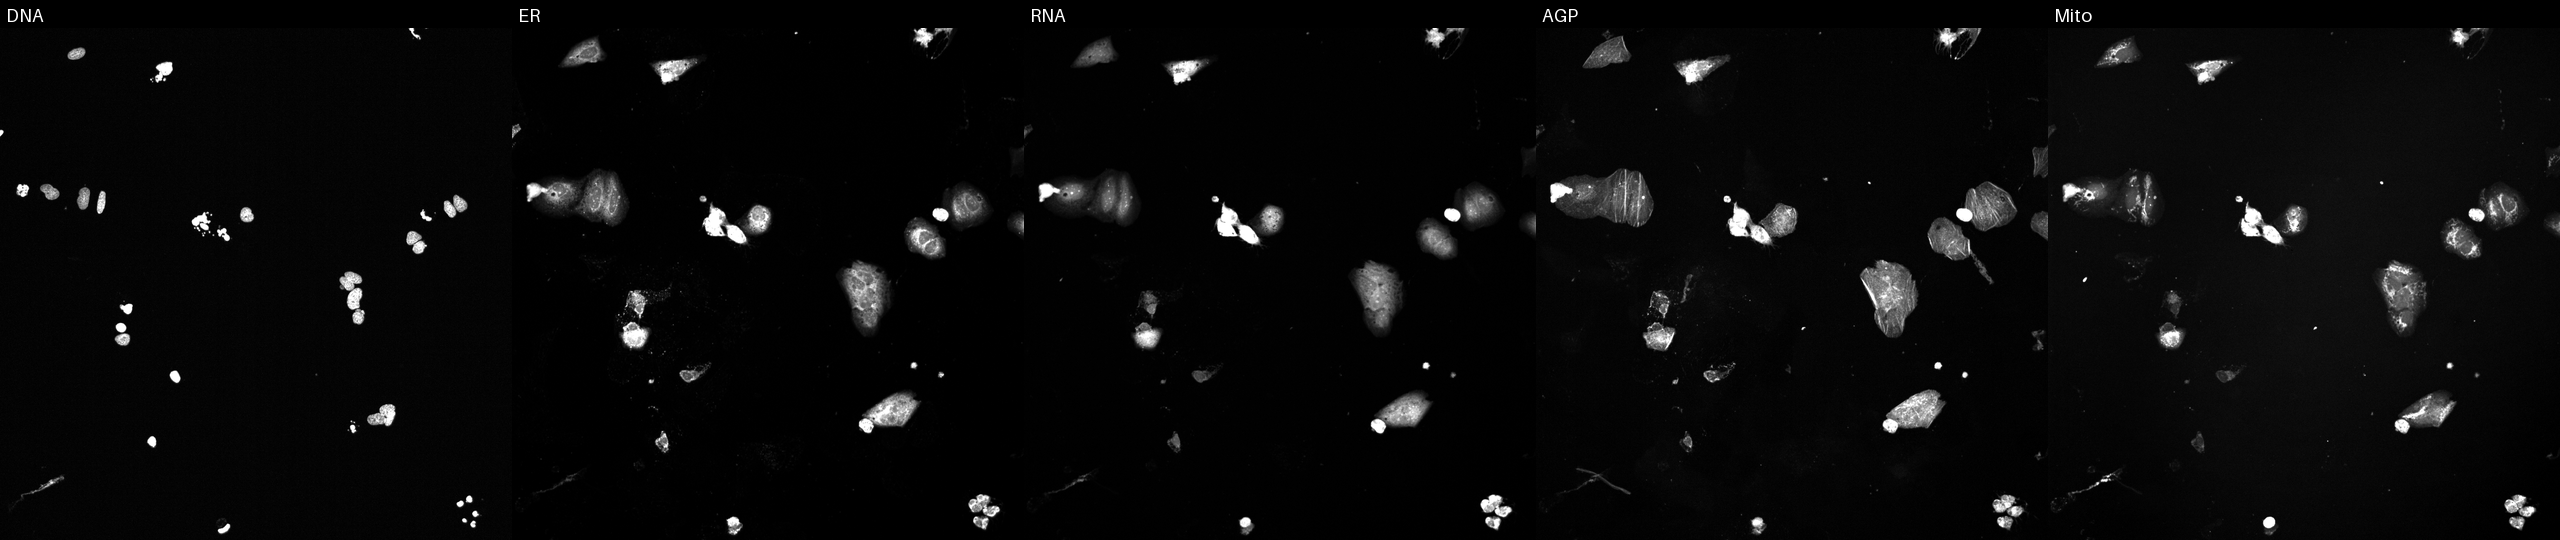
Five-channel Cell Painting image of U2OS cells exposed to a small-molecule compound (InChIKey RVAQIUULWULRNW-UHFFFAOYSA-N) (JUMP id JCP2022_080920). Channels (left→right): DNA, ER, RNA, AGP, and Mito.